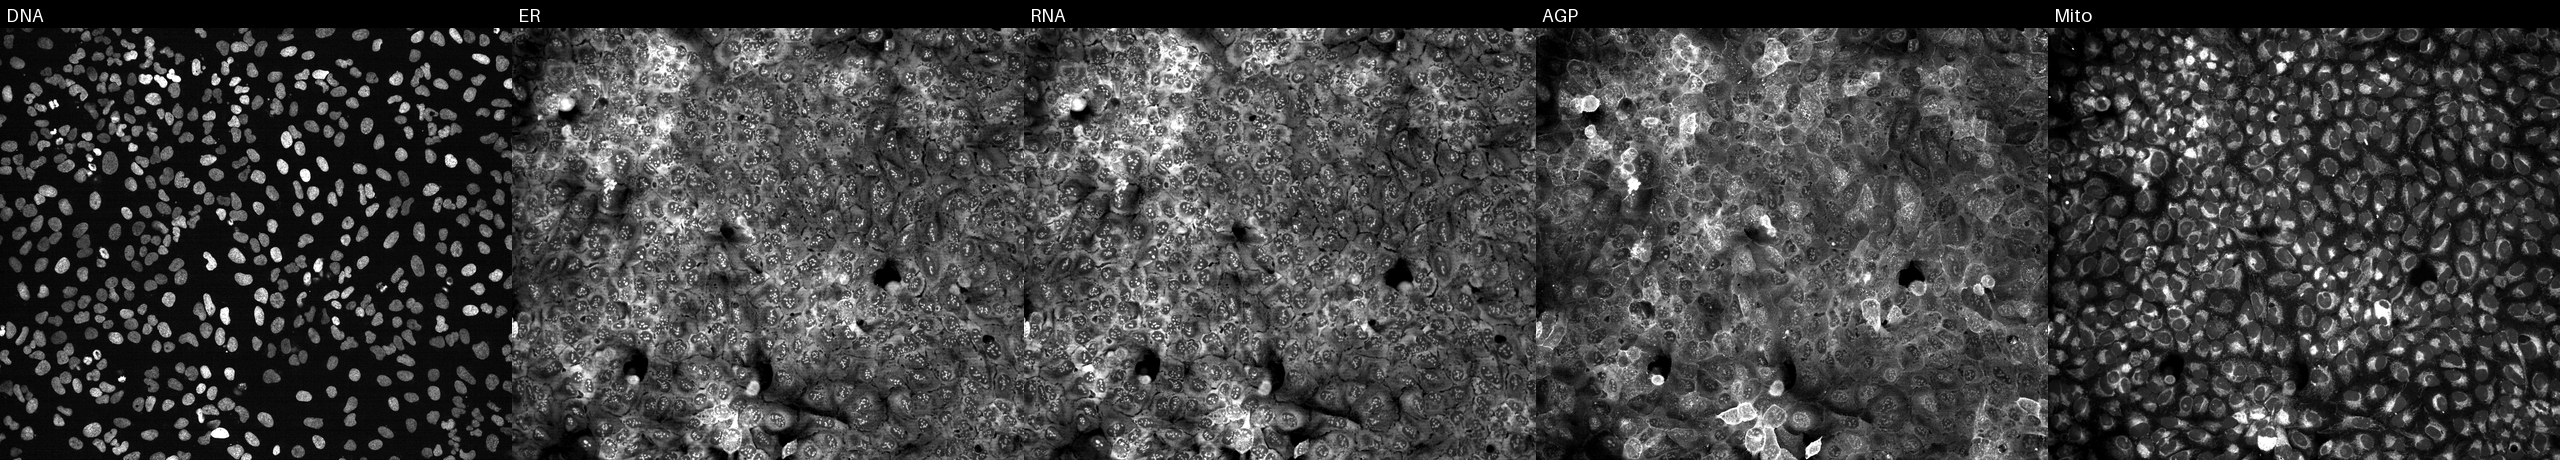
Five-channel Cell Painting image of U2OS cells CRISPR-edited to disrupt LAIR1 (JUMP id JCP2022_803768). From left to right: Hoechst 33342, concanavalin A, SYTO 14, phalloidin and WGA, MitoTracker.